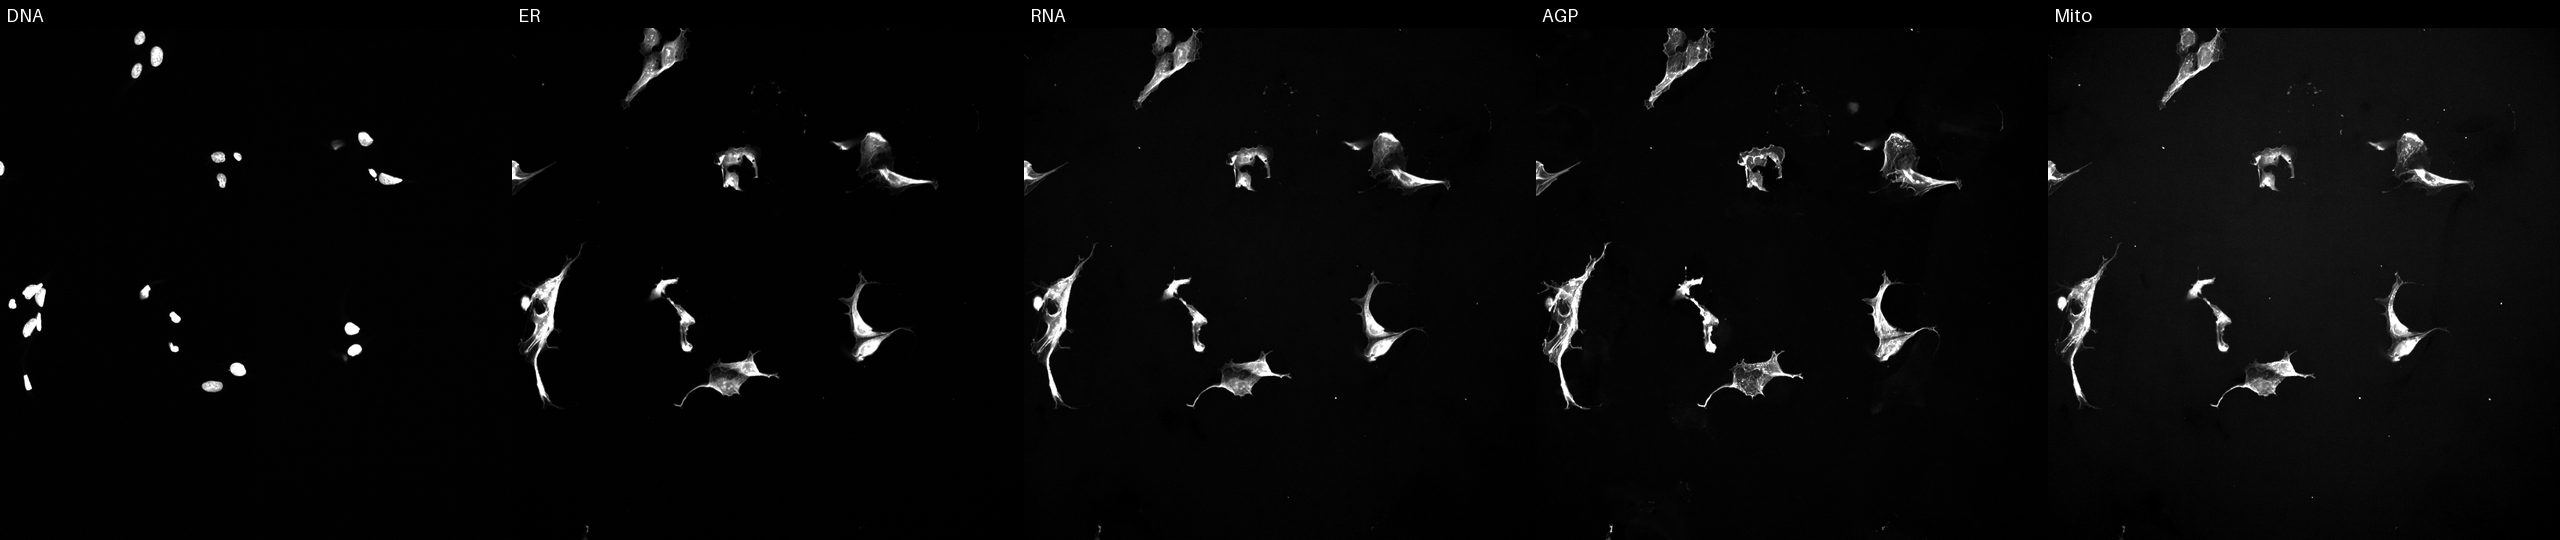
U2OS cells, Cell Painting assay, treated with a small-molecule compound. From left to right: Hoechst 33342, concanavalin A, SYTO 14, phalloidin and WGA, MitoTracker. Each panel is percentile-stretched 16-bit fluorescence. Source 5, plate ACPJUM012, well B01.